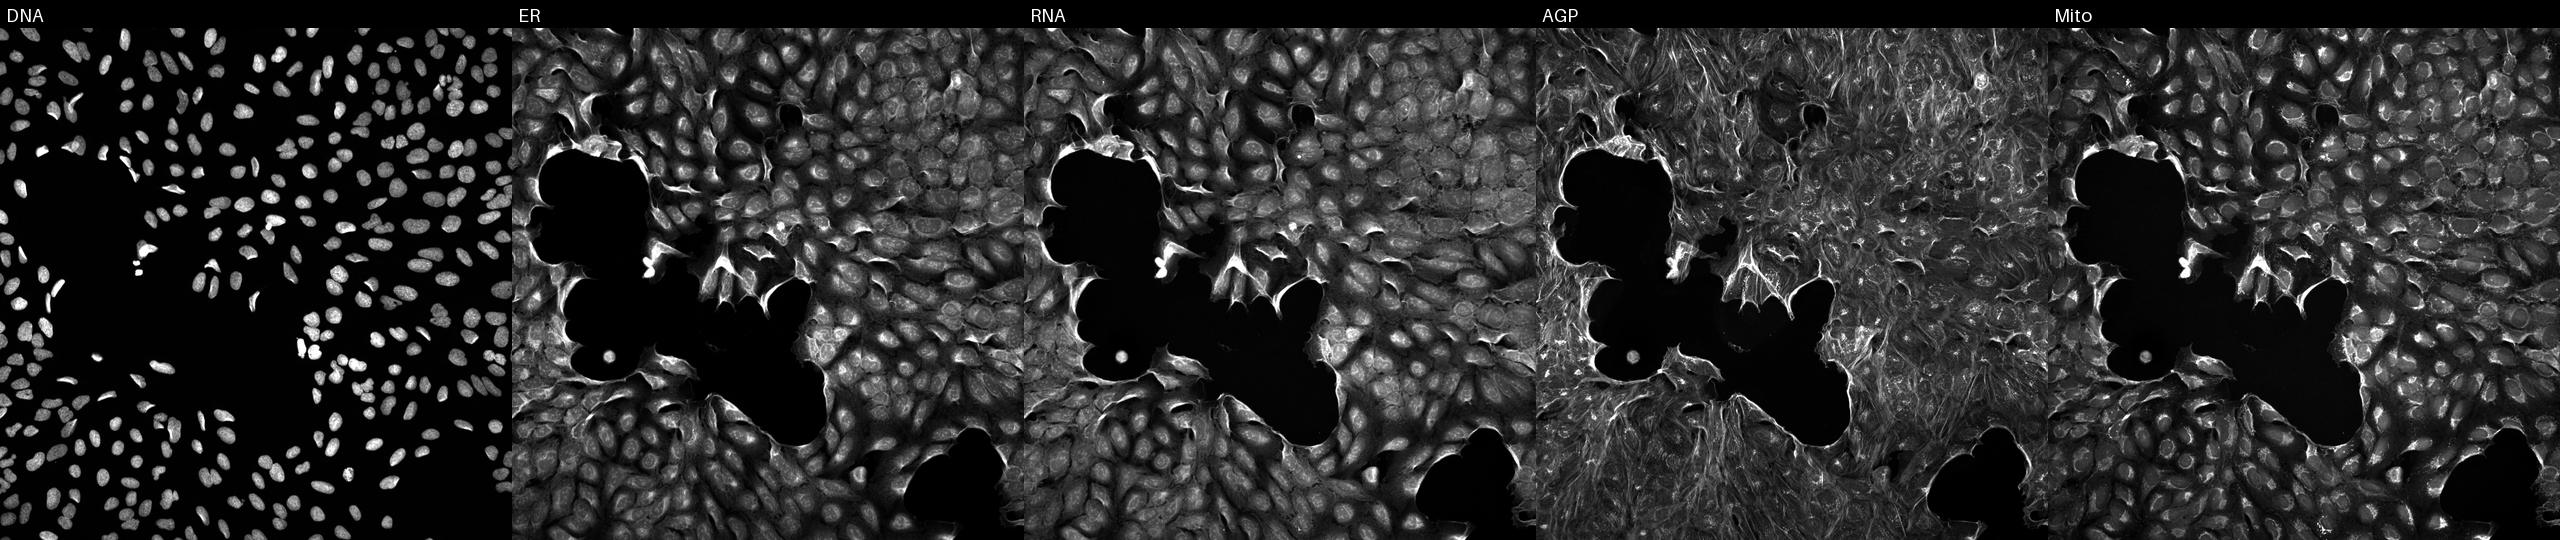
JUMP Cell Painting — TARGET2 plate. U2OS cells perturbed with a small-molecule compound (InChIKey DTGLZDAWLRGWQN-UHFFFAOYSA-N) [SMILES: CC(=O)Oc1cc2c(s1)CCN(C(C(=O)C1CC1)c1ccccc1F)C2] (JUMP id JCP2022_018074). The five panels, left to right, show Hoechst 33342, concanavalin A, SYTO 14, phalloidin and WGA, MitoTracker.